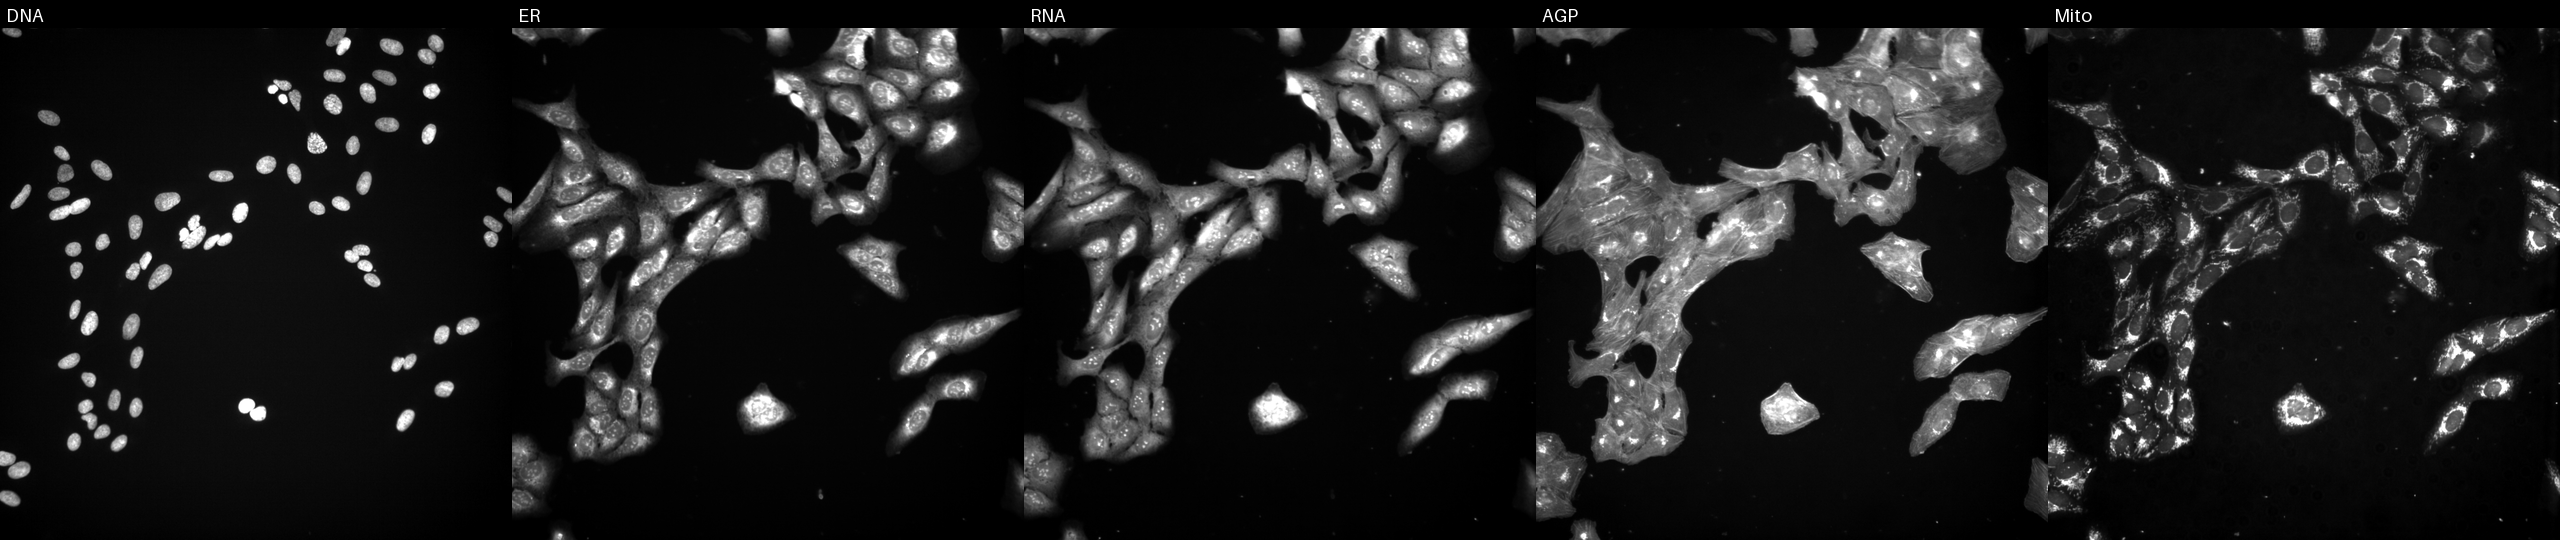
Five-channel Cell Painting image of U2OS cells exposed to a small-molecule compound (InChIKey RMBBGYYJTMLZBI-UHFFFAOYSA-N). The five panels, left to right, show DNA, ER, RNA, AGP, and Mito. Source 3, plate BR5867a3, well P08.